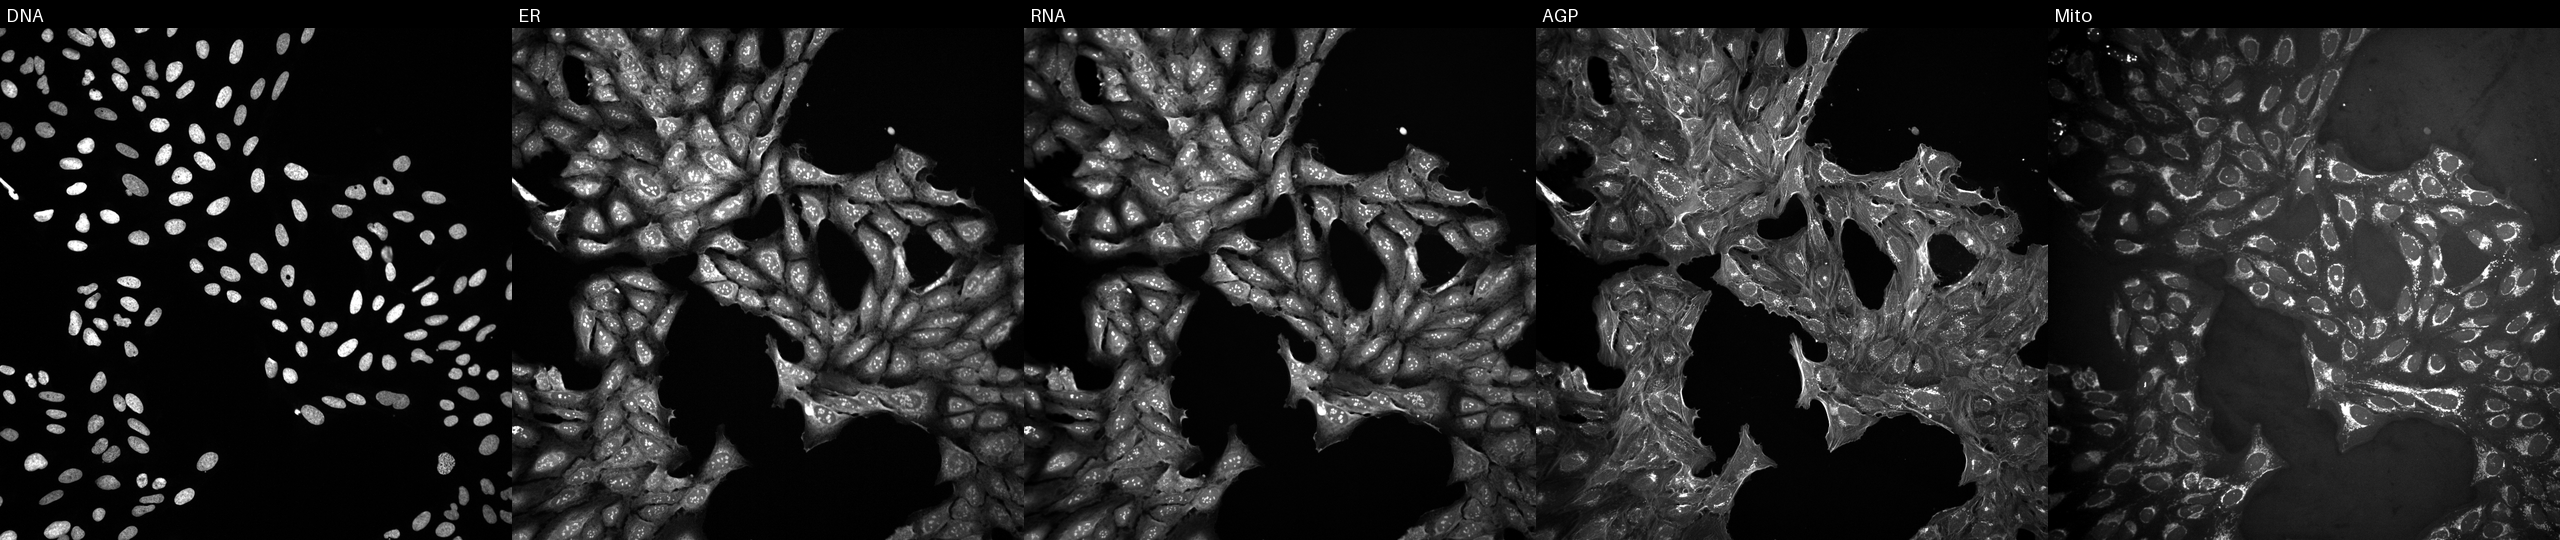
U2OS cells, Cell Painting assay, perturbed with a small-molecule compound (JUMP id JCP2022_059337). From left to right: Hoechst 33342, concanavalin A, SYTO 14, phalloidin and WGA, MitoTracker. Each panel is percentile-stretched 16-bit fluorescence.